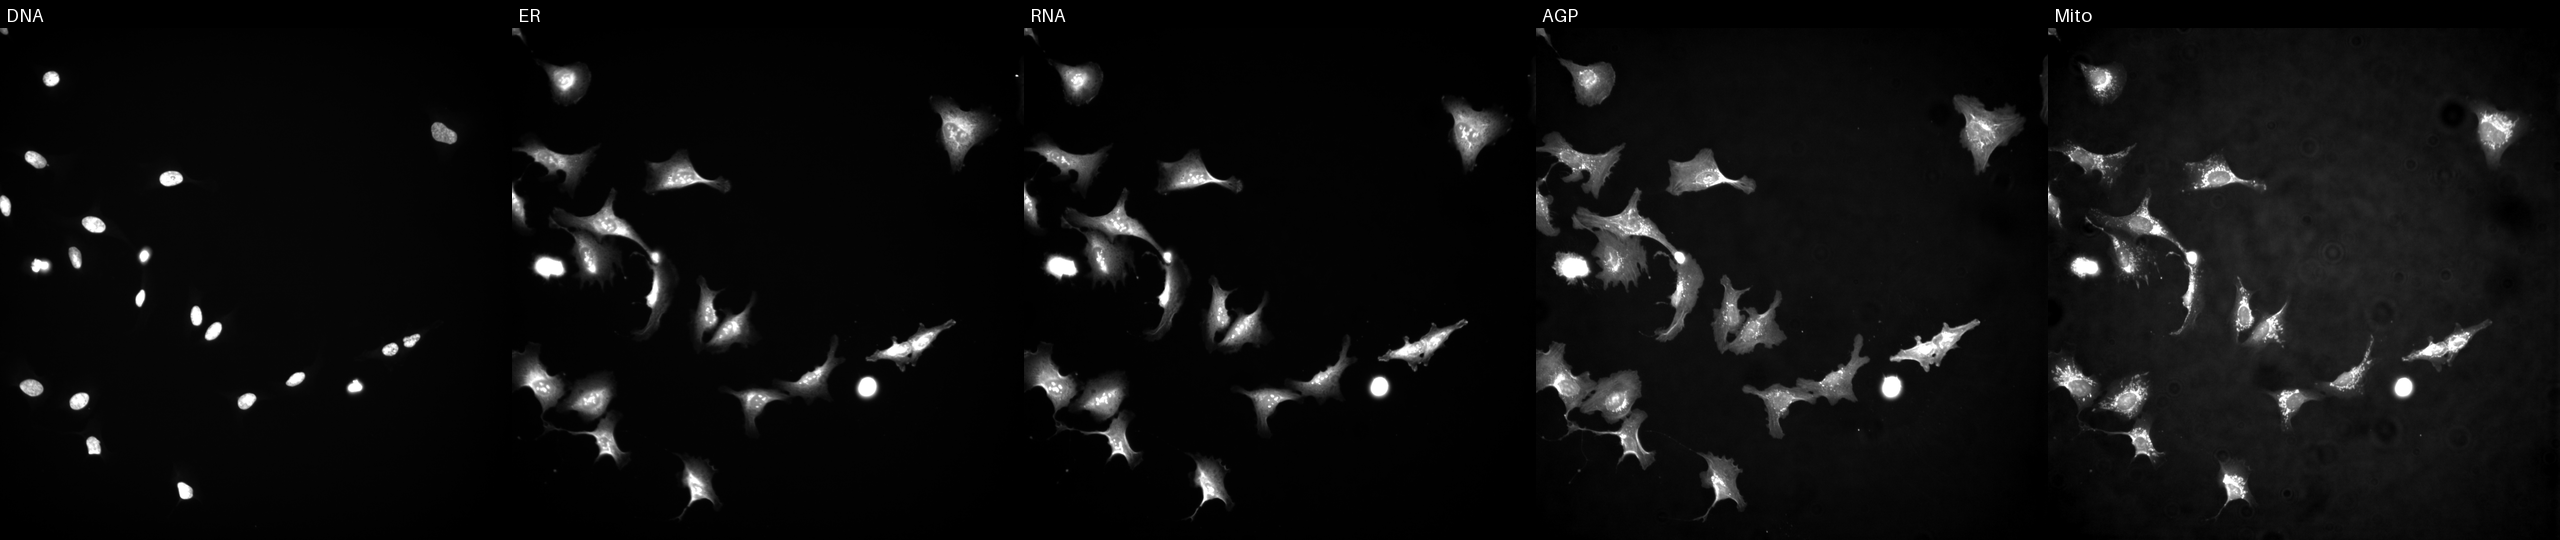
This image strip shows the five Cell Painting channels for a single field of U2OS cells transduced with an ORF construct for WEE2-AS1. From left to right: DNA, ER, RNA, AGP, and Mito.